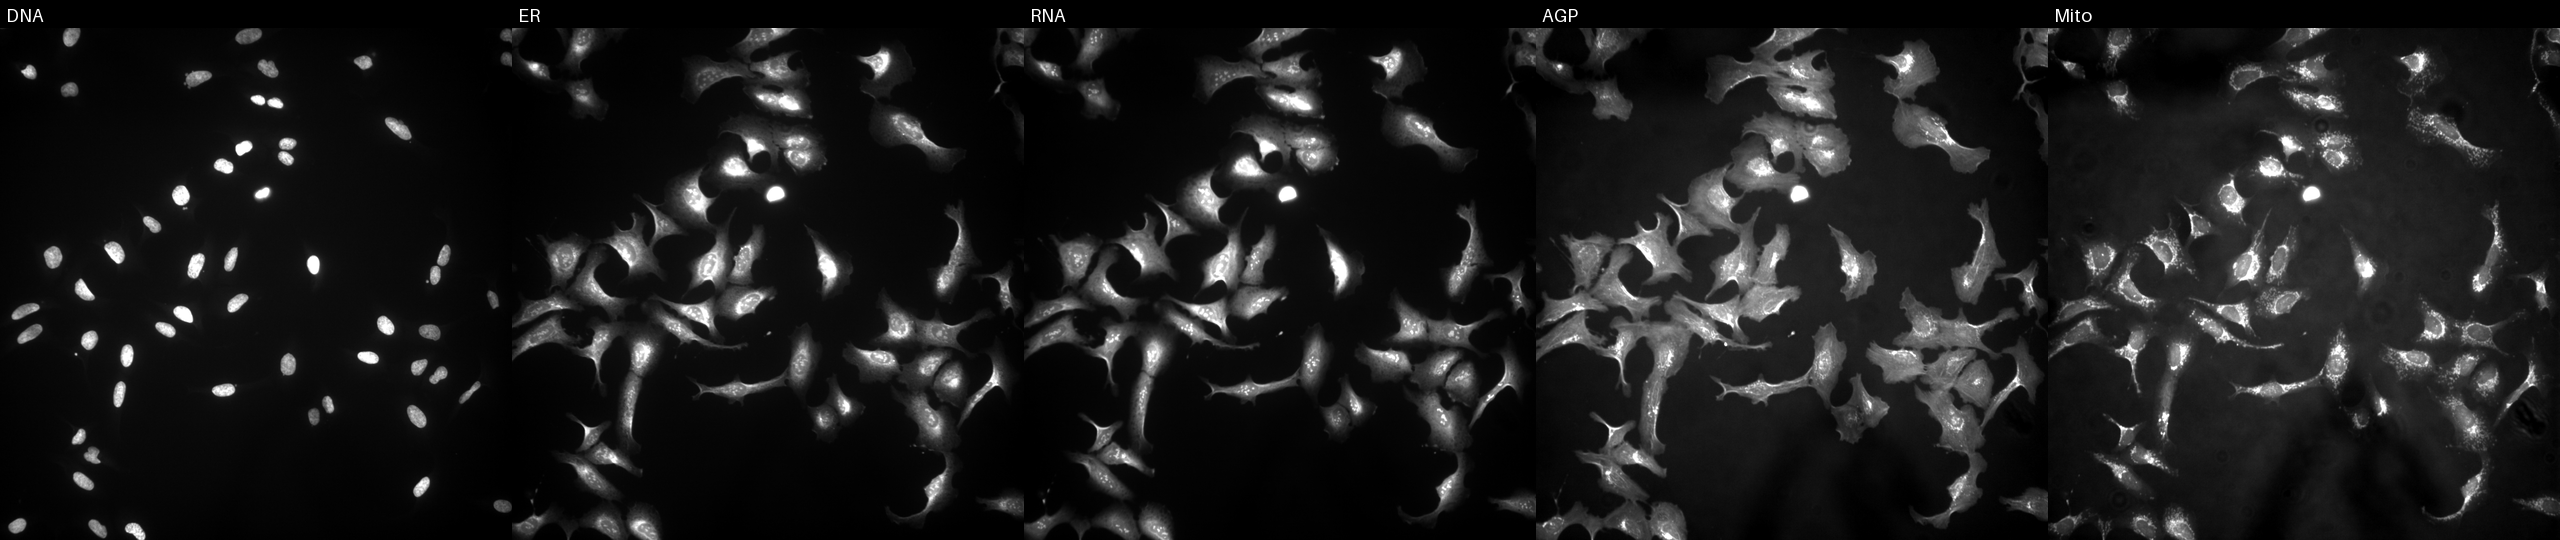
U2OS cells, Cell Painting assay, transduced with an ORF construct for DDX59. Panels show, left to right, DNA, ER, RNA, AGP, and Mito. Each panel is percentile-stretched 16-bit fluorescence. Source 4, plate BR00123506, well K10.